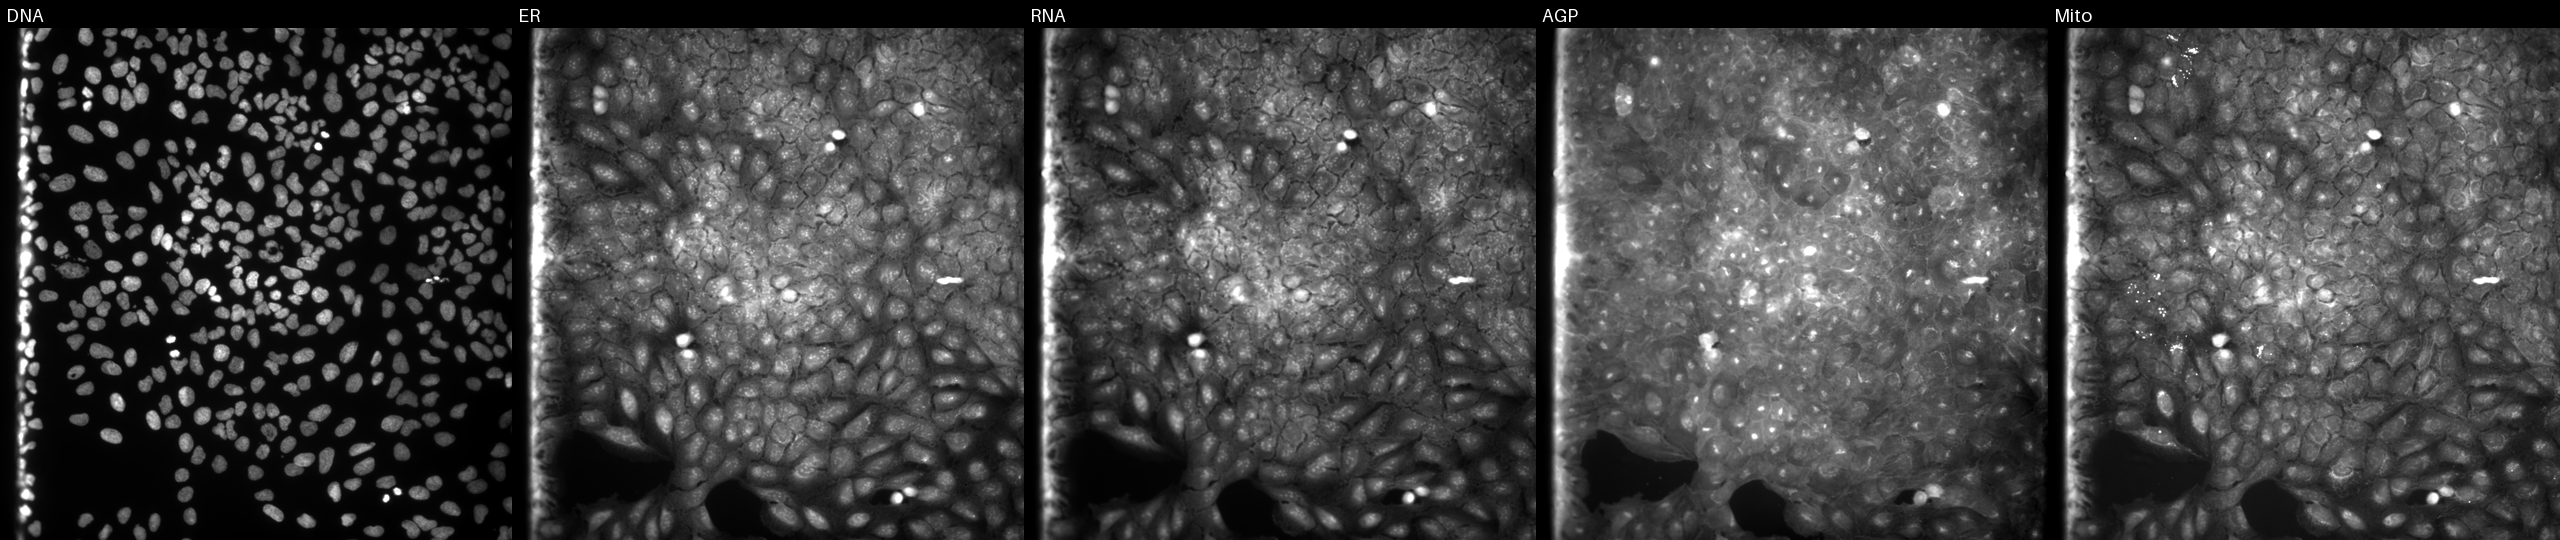
JUMP Cell Painting — COMPOUND plate. U2OS cells perturbed with a small-molecule compound. From left to right: Hoechst 33342, concanavalin A, SYTO 14, phalloidin and WGA, MitoTracker.